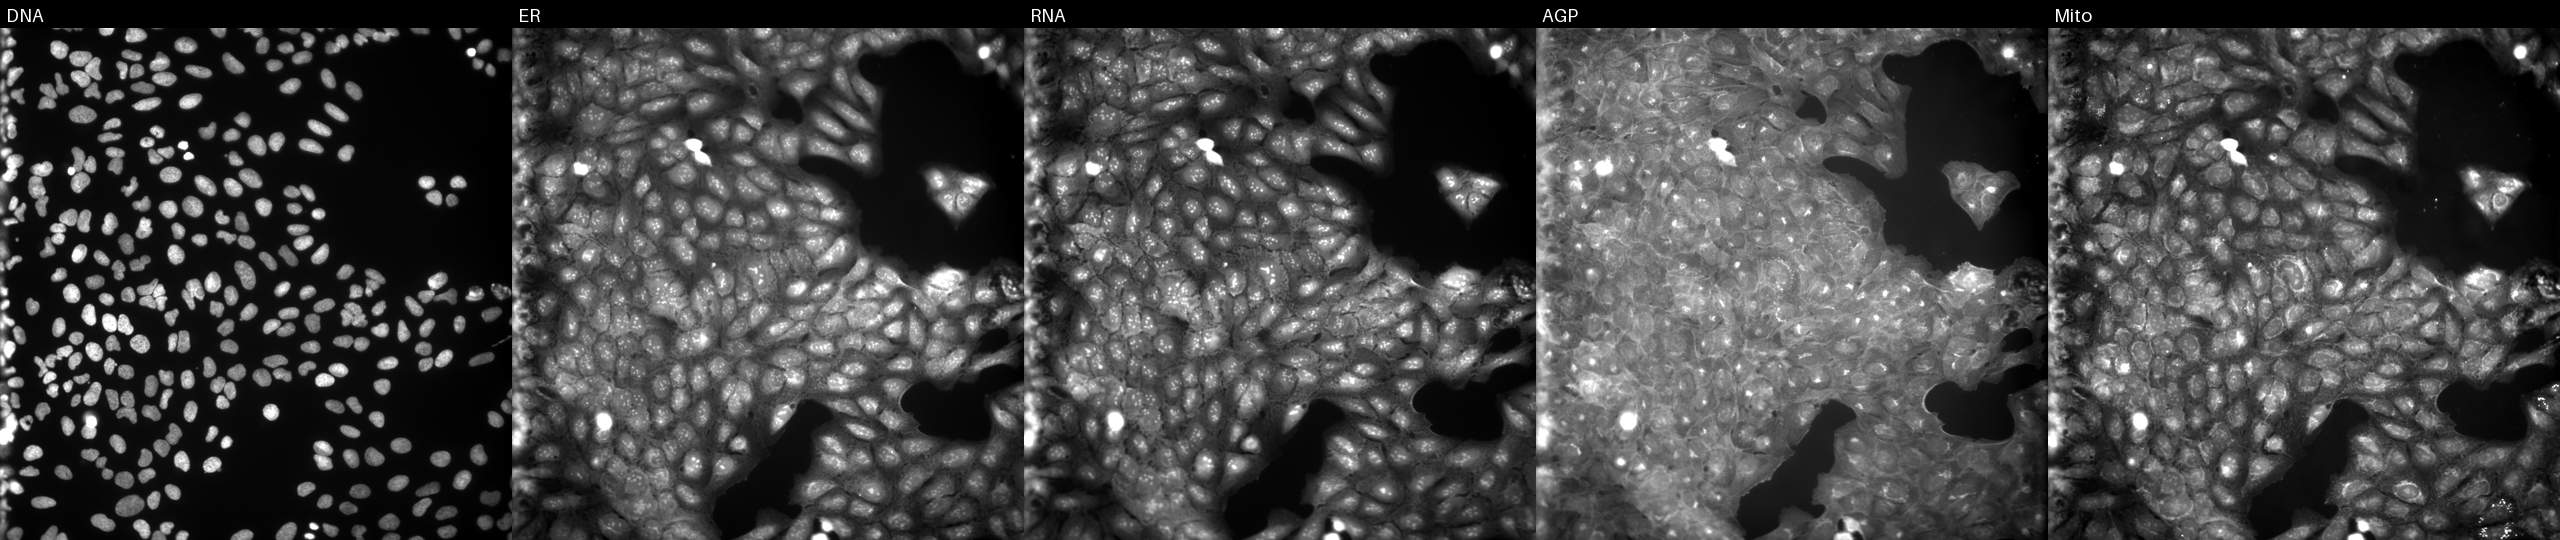
Five-channel Cell Painting image of U2OS cells perturbed with a small-molecule compound (InChIKey NQBWNECTZUOWID-UHFFFAOYSA-N) (JUMP id JCP2022_060637). The five panels, left to right, show Hoechst 33342, concanavalin A, SYTO 14, phalloidin and WGA, MitoTracker. Source 9, plate GR00003381, well A21.